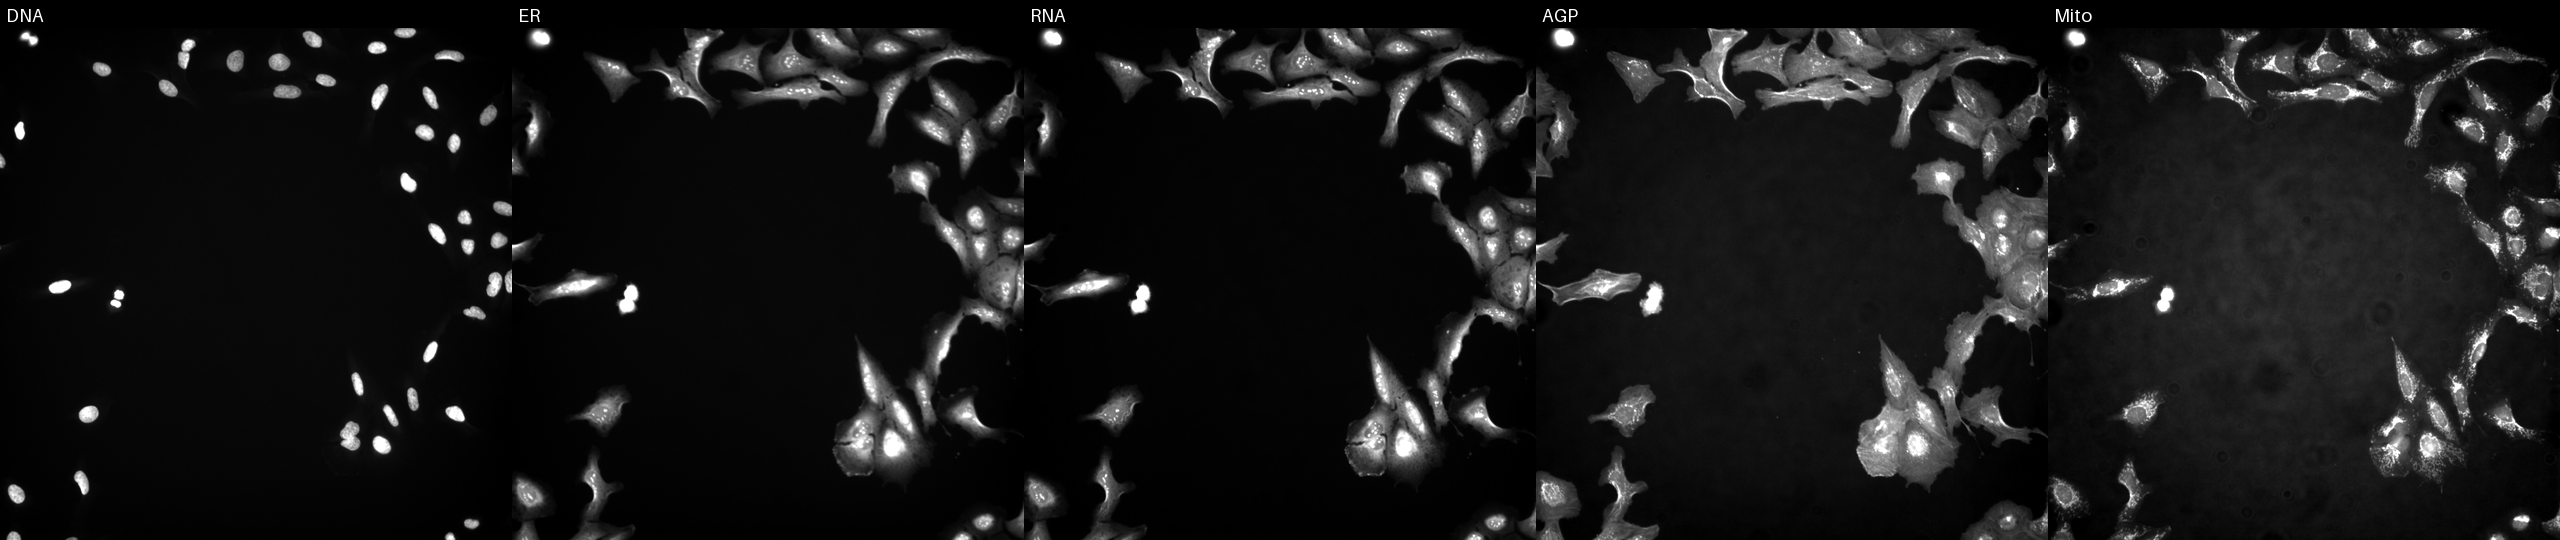
The five panels, left to right, show DNA (nuclei); ER (endoplasmic reticulum); RNA (nucleoli and cytoplasmic RNA); AGP (actin cytoskeleton, Golgi, and plasma membrane); Mito (mitochondria). U2OS osteosarcoma cells transduced with an ORF construct for DIDO1. Cell Painting assay, JUMP-CP dataset. Source 4, plate BR00117035, well K10.